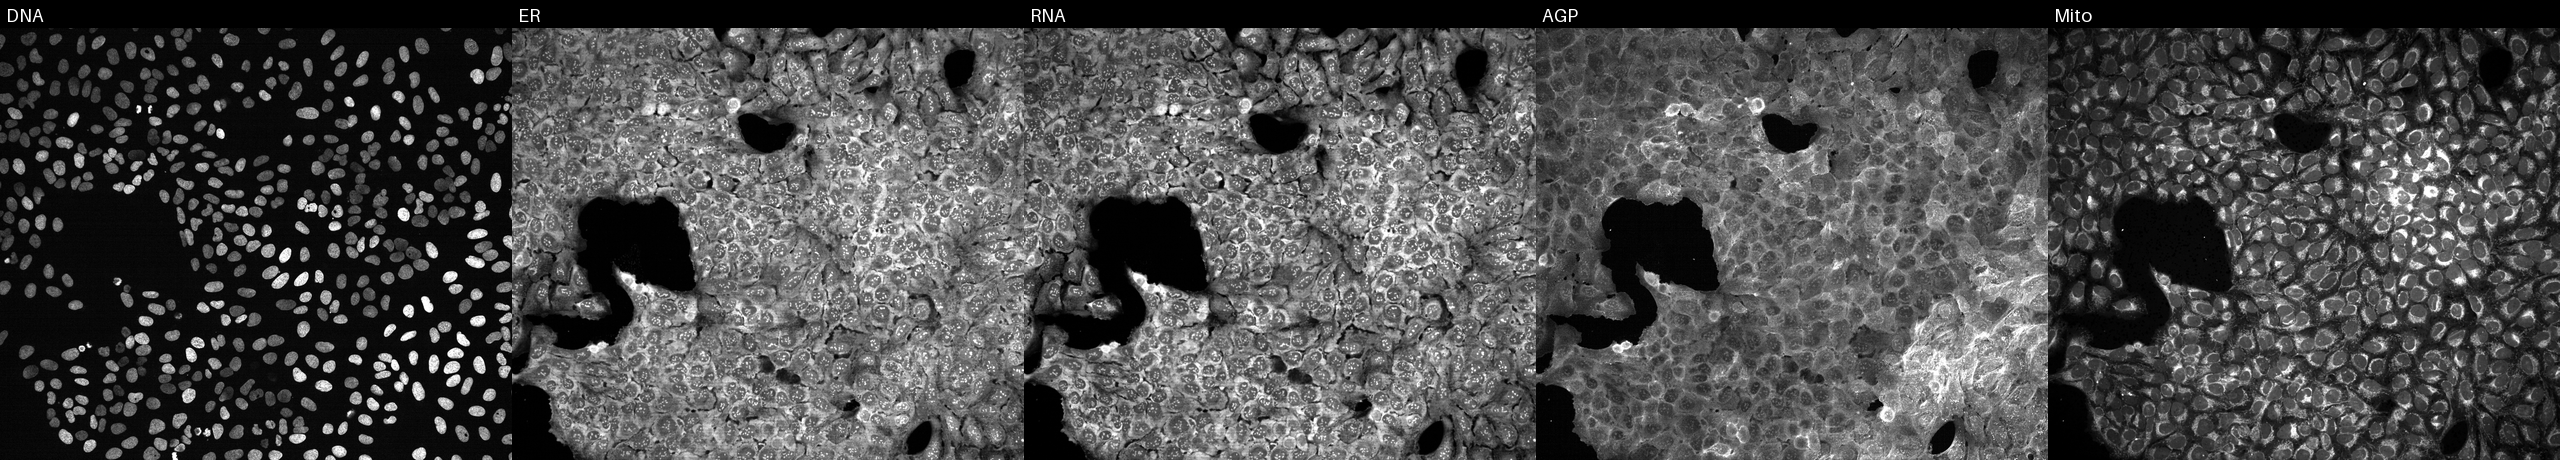
Five-channel Cell Painting image of U2OS cells treated with dexamethasone (positive-control compound). The five panels, left to right, show Hoechst 33342, concanavalin A, SYTO 14, phalloidin and WGA, MitoTracker. Source 13, plate CP-CC9-R2-02, well C01.